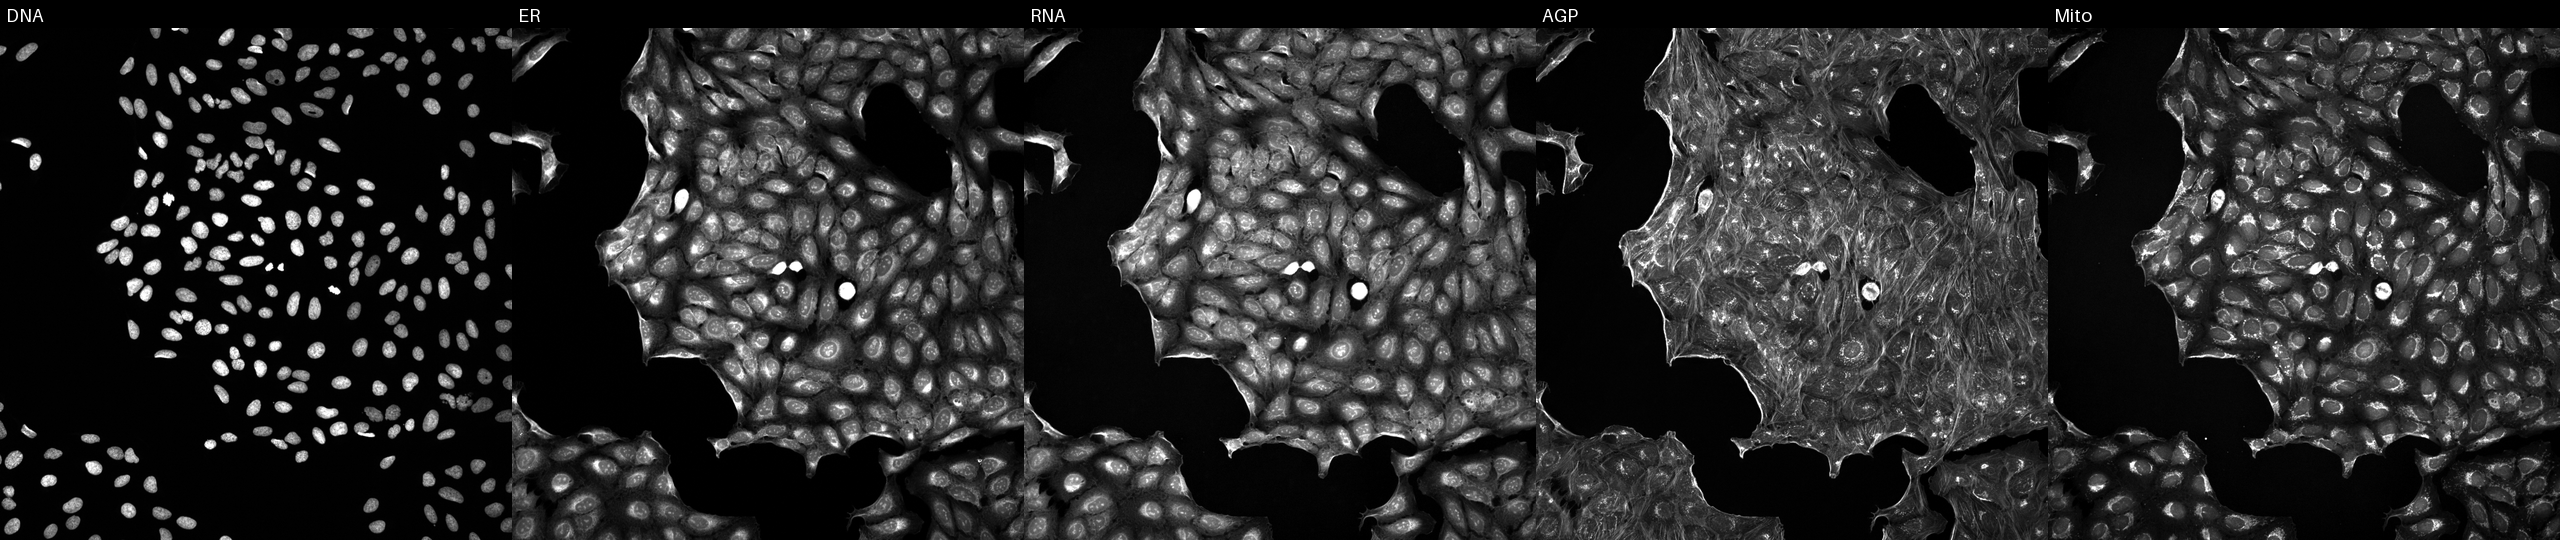
Panels show, left to right, Hoechst 33342, concanavalin A, SYTO 14, phalloidin and WGA, MitoTracker. U2OS osteosarcoma cells exposed to a small-molecule compound (InChIKey ZIUDADZJCKGWKR-UHFFFAOYSA-N) (JUMP id JCP2022_113600). Cell Painting assay, JUMP-CP dataset. Source 5, plate ACPJUM032, well A24.